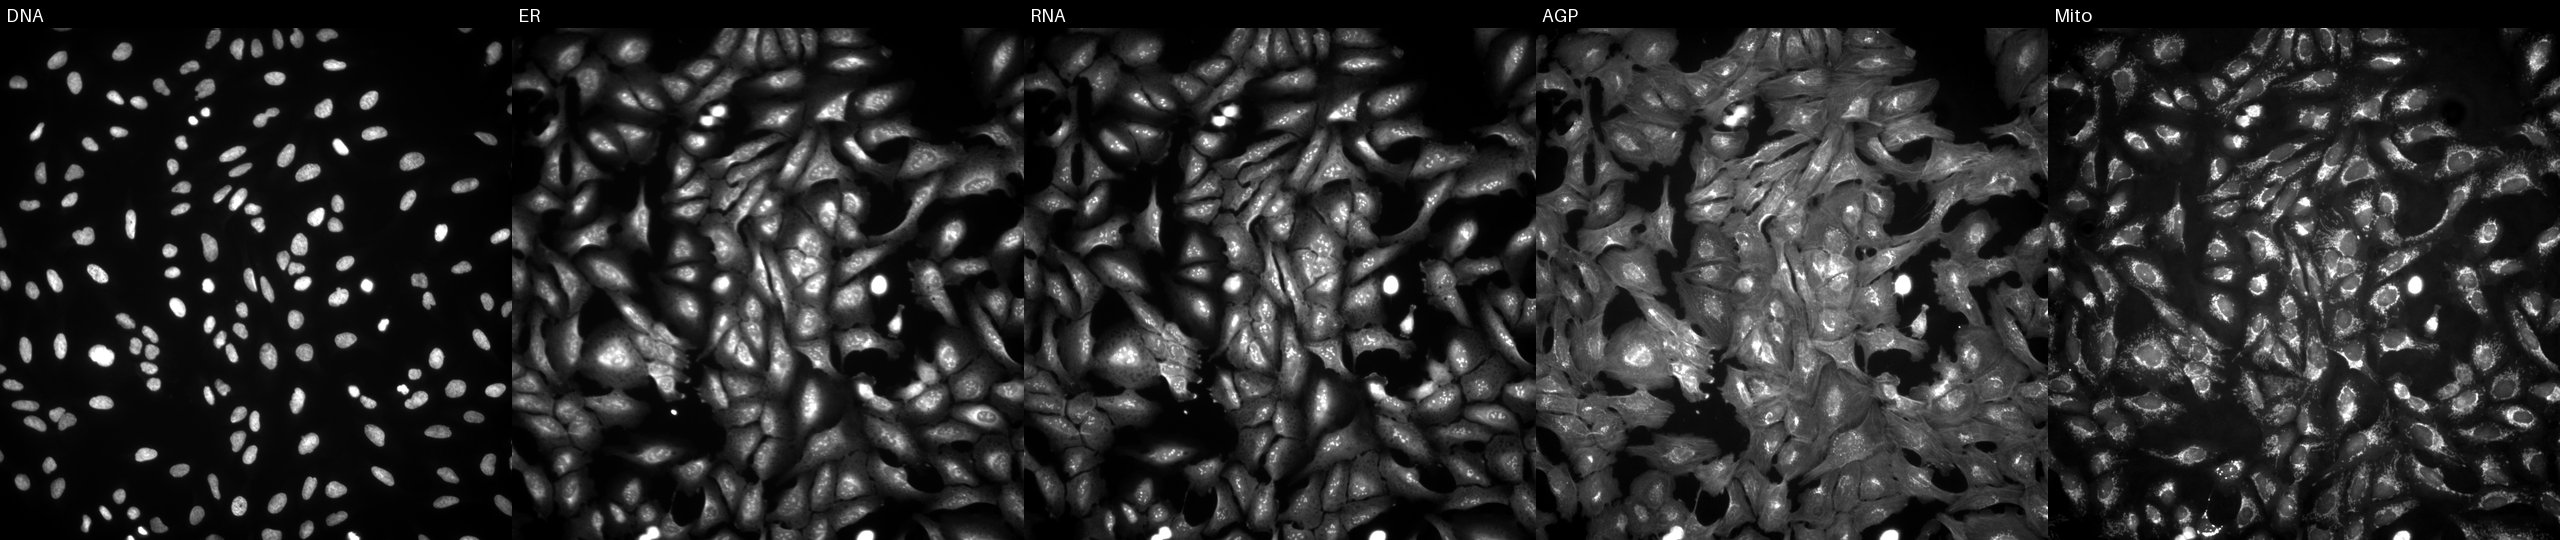
High-content fluorescence microscopy (Cell Painting). Cell line: U2OS. Perturbation: with TIMM8A overexpressed (ORF) (JUMP id JCP2022_914396). From left to right: DNA (nuclei); ER (endoplasmic reticulum); RNA (nucleoli and cytoplasmic RNA); AGP (actin cytoskeleton, Golgi, and plasma membrane); Mito (mitochondria). Source 4, plate BR00123509, well P03.